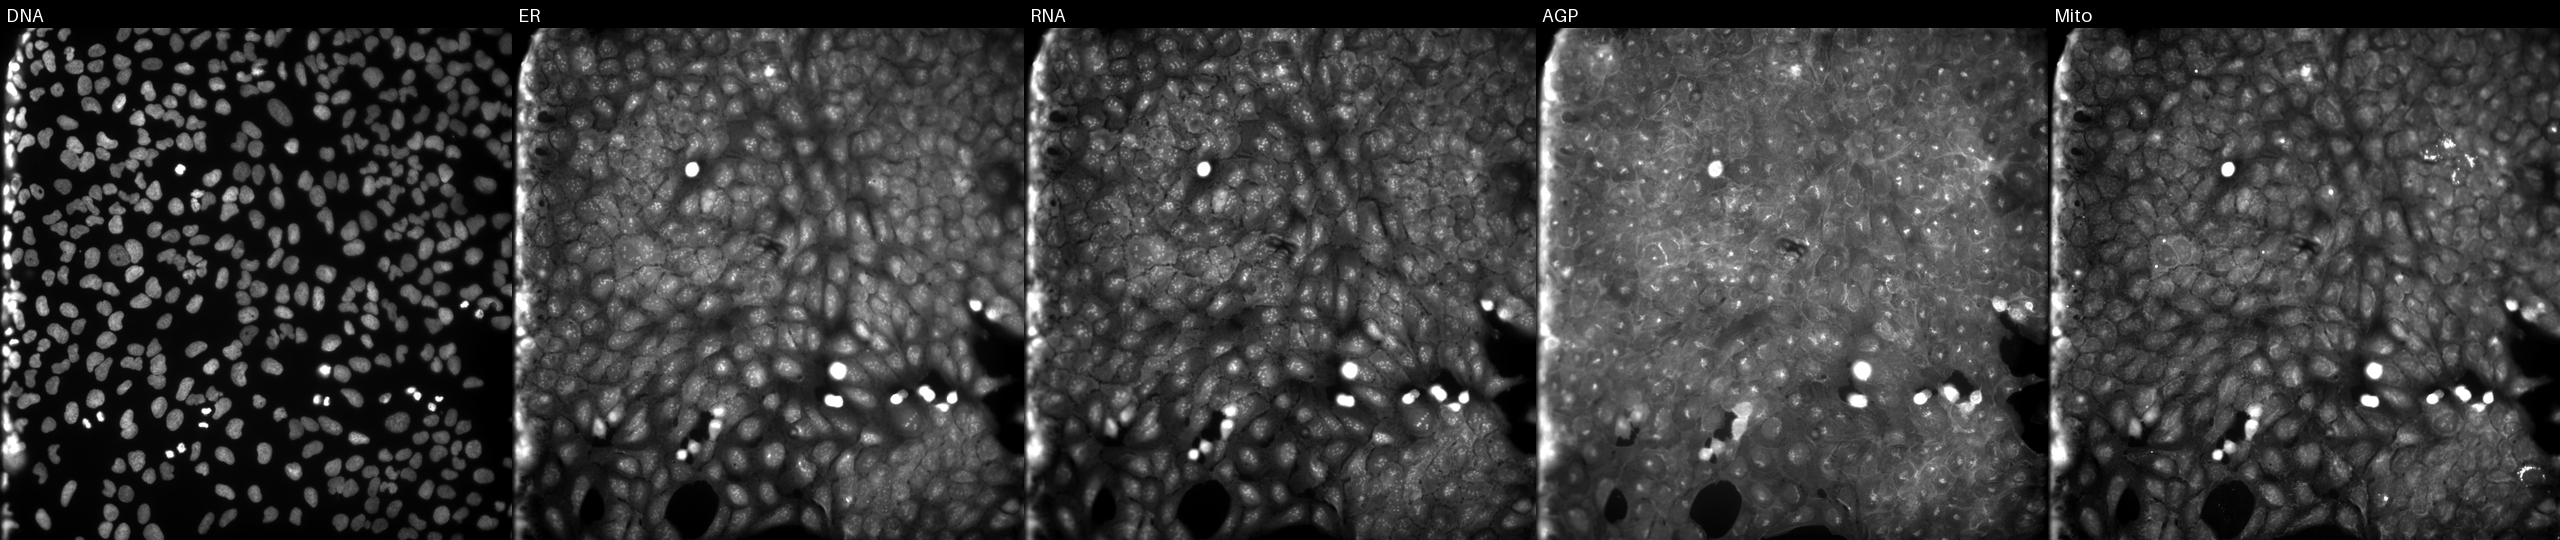
High-content fluorescence microscopy (Cell Painting). Cell line: U2OS. Perturbation: exposed to a small-molecule compound (InChIKey IIKLBCXHIZWDEG-UHFFFAOYSA-N). From left to right: DNA (nuclei); ER (endoplasmic reticulum); RNA (nucleoli and cytoplasmic RNA); AGP (actin cytoskeleton, Golgi, and plasma membrane); Mito (mitochondria). Source 9, plate GR00003381, well S05.